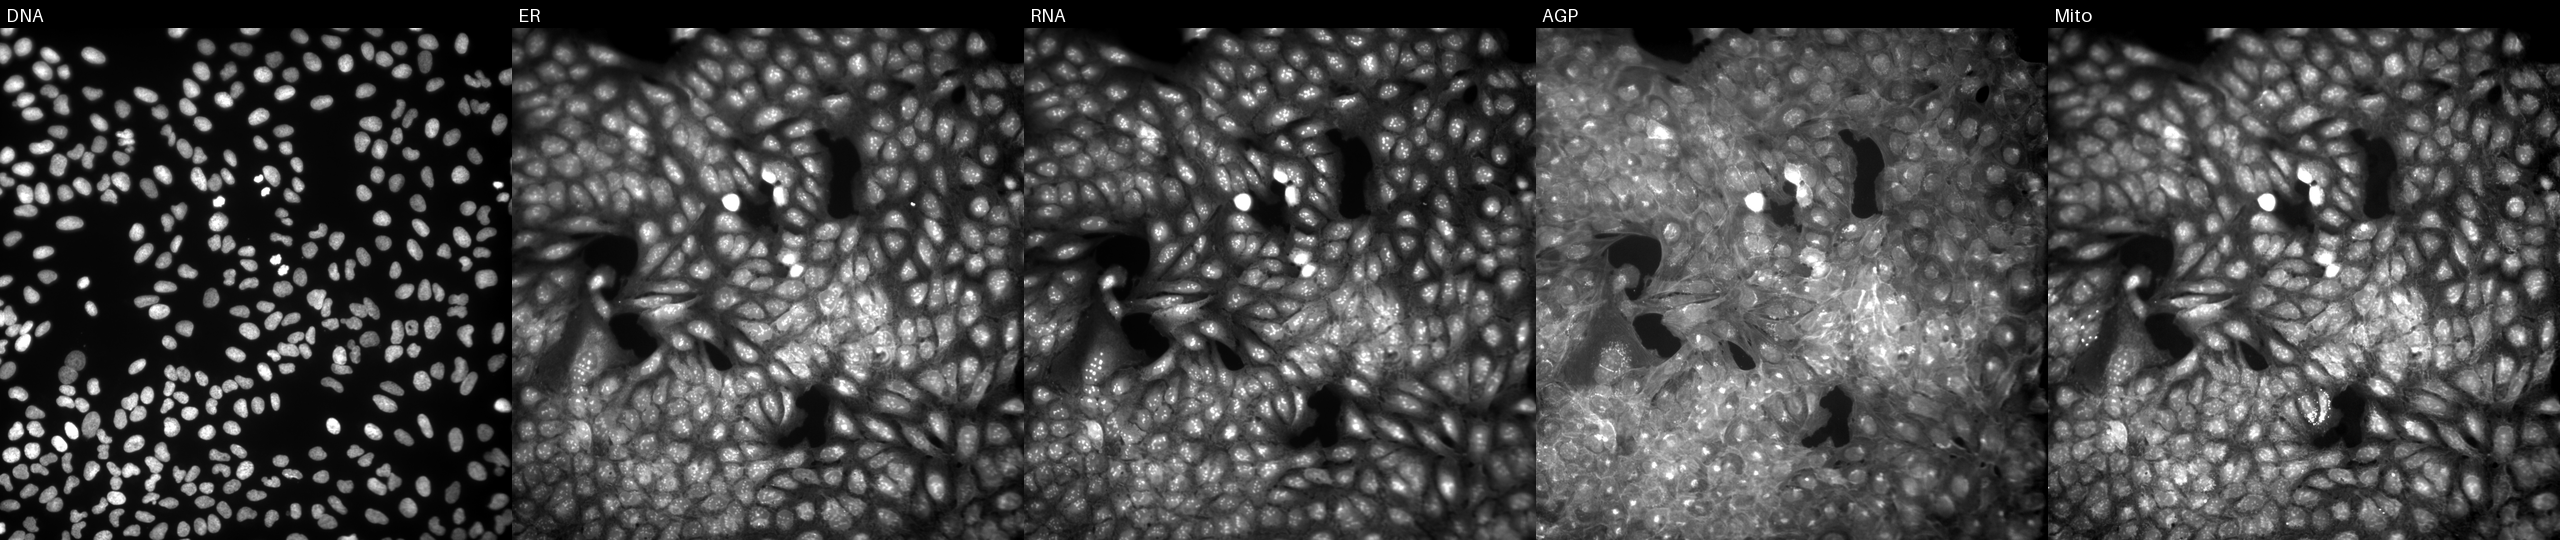
Five-channel Cell Painting image of U2OS cells exposed to a small-molecule compound (InChIKey IXLBXRJLVSNXEY-UHFFFAOYSA-N) [SMILES: O=C(CN1C(=O)c2ccccc2C1=O)Nc1cccc([N+](=O)[O-])c1] (JUMP id JCP2022_037986). Panels show, left to right, DNA, ER, RNA, AGP, and Mito.